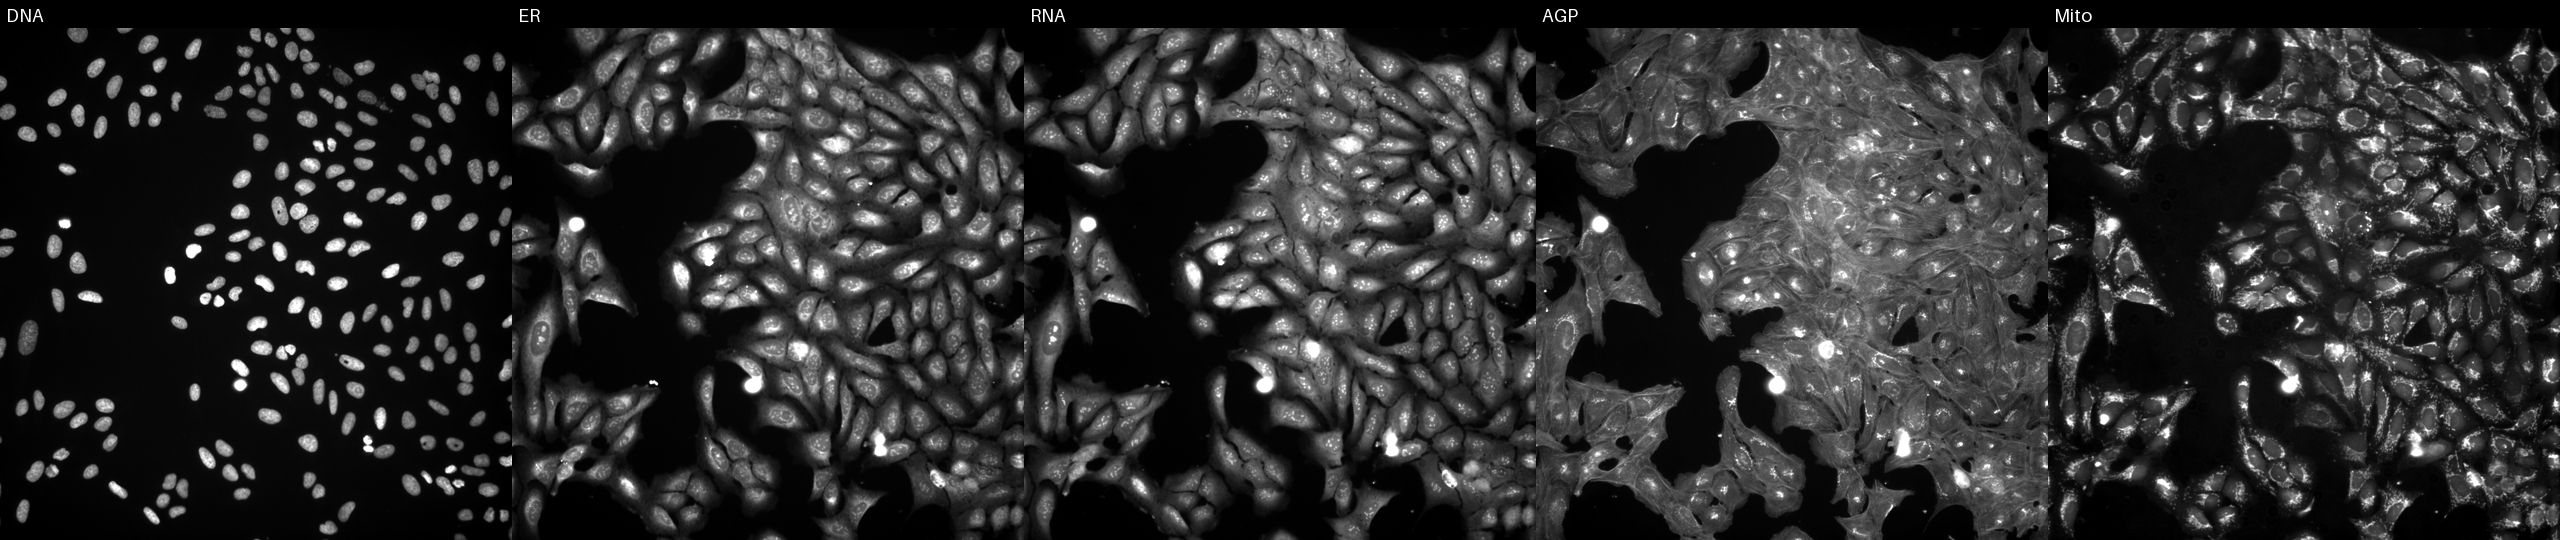
High-content fluorescence microscopy (Cell Painting). Cell line: U2OS. Perturbation: exposed to a small-molecule compound (InChIKey HCRKCZRJWPKOAR-UHFFFAOYSA-N). The five panels, left to right, show Hoechst 33342, concanavalin A, SYTO 14, phalloidin and WGA, MitoTracker.